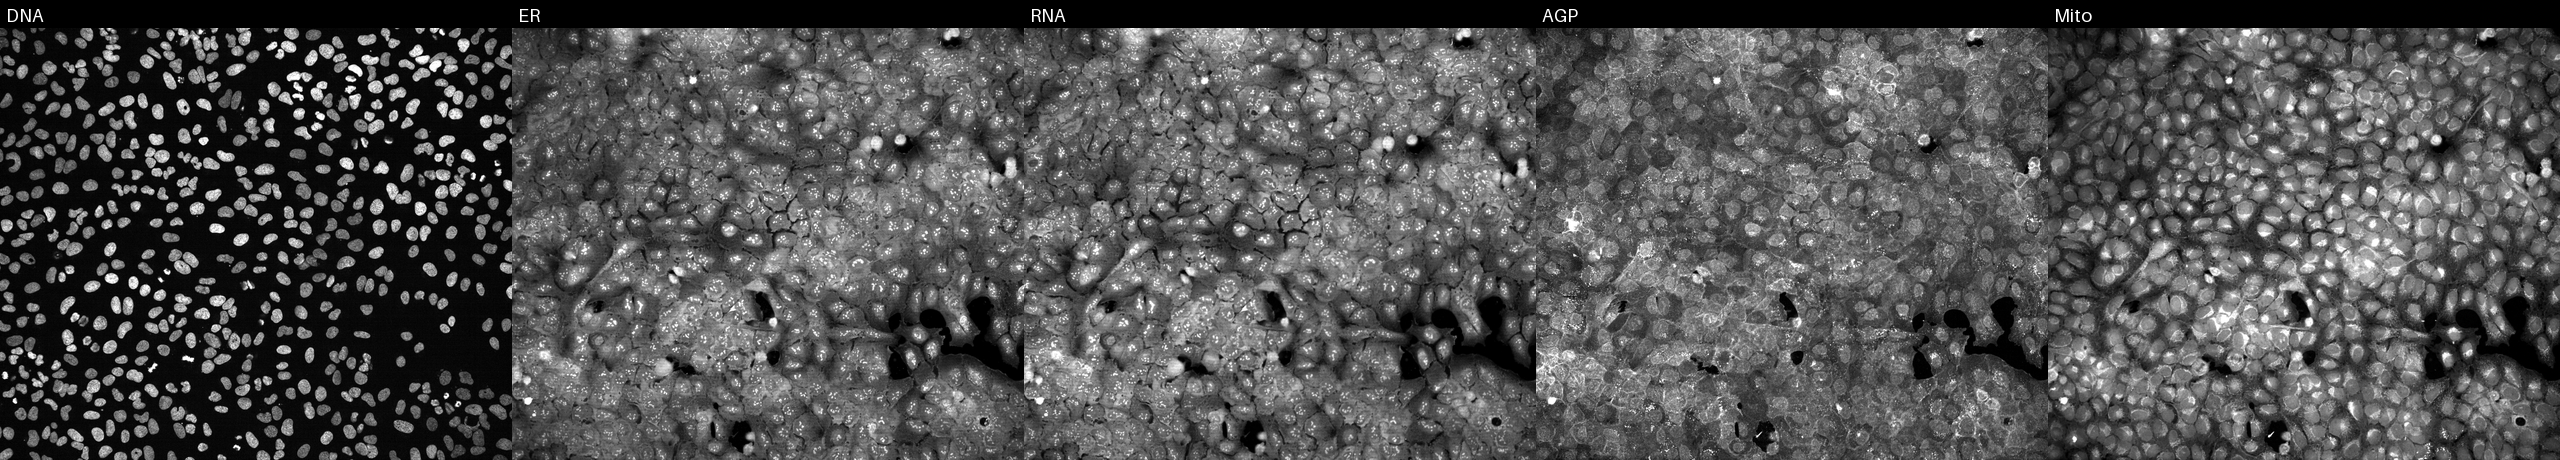
JUMP Cell Painting — CRISPR plate. U2OS cells CRISPR-edited to disrupt RAB33A (JUMP id JCP2022_805764). The five panels, left to right, show DNA (nuclei); ER (endoplasmic reticulum); RNA (nucleoli and cytoplasmic RNA); AGP (actin cytoskeleton, Golgi, and plasma membrane); Mito (mitochondria). Source 13, plate CP-CC9-R1-02, well C10.